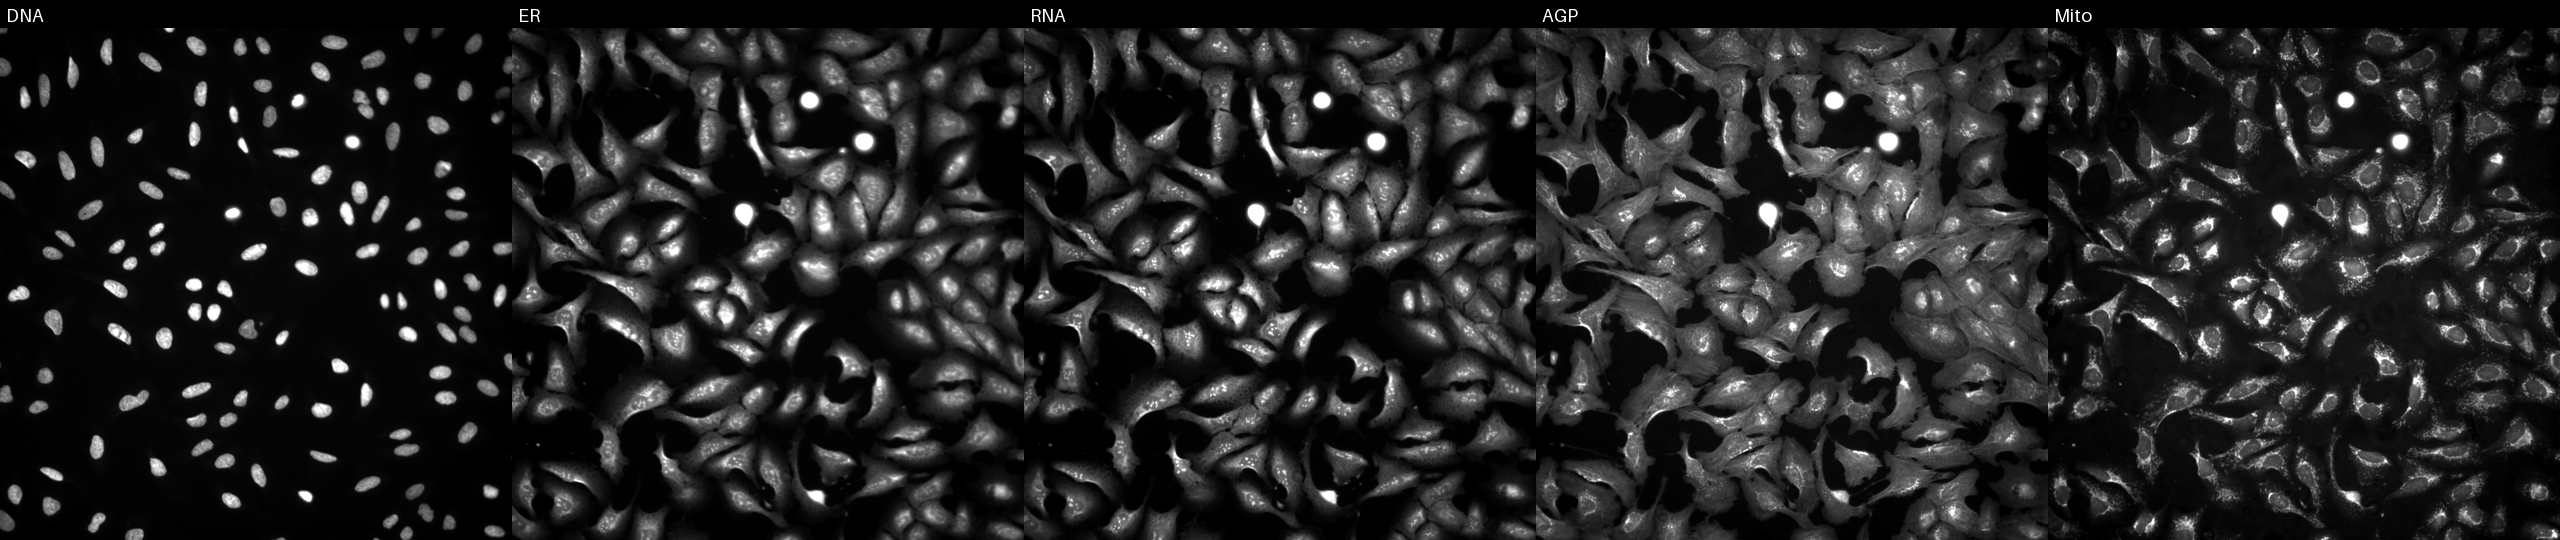
High-content fluorescence microscopy (Cell Painting). Cell line: U2OS. Perturbation: transduced with an ORF construct for NRARP (JUMP id JCP2022_905309). Panels show, left to right, Hoechst 33342, concanavalin A, SYTO 14, phalloidin and WGA, MitoTracker. Source 4, plate BR00124787, well C22.